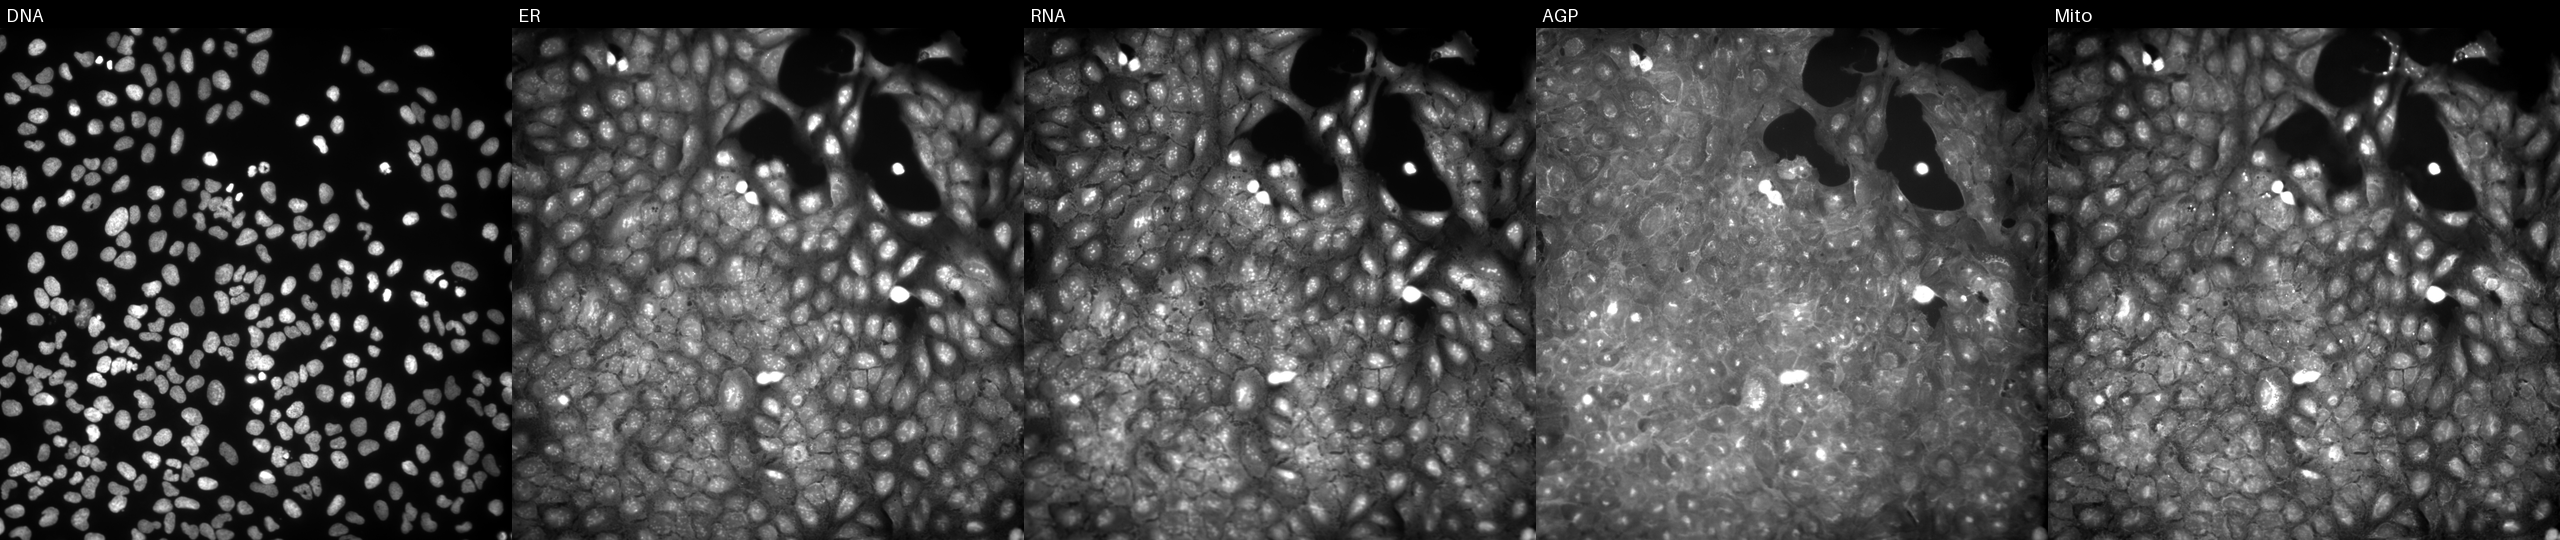
Channels (left→right): DNA (nuclei); ER (endoplasmic reticulum); RNA (nucleoli and cytoplasmic RNA); AGP (actin cytoskeleton, Golgi, and plasma membrane); Mito (mitochondria). U2OS osteosarcoma cells perturbed with a small-molecule compound (InChIKey BXAFWSDZHMBUEV-UHFFFAOYSA-N) (JUMP id JCP2022_009224). Cell Painting assay, JUMP-CP dataset.